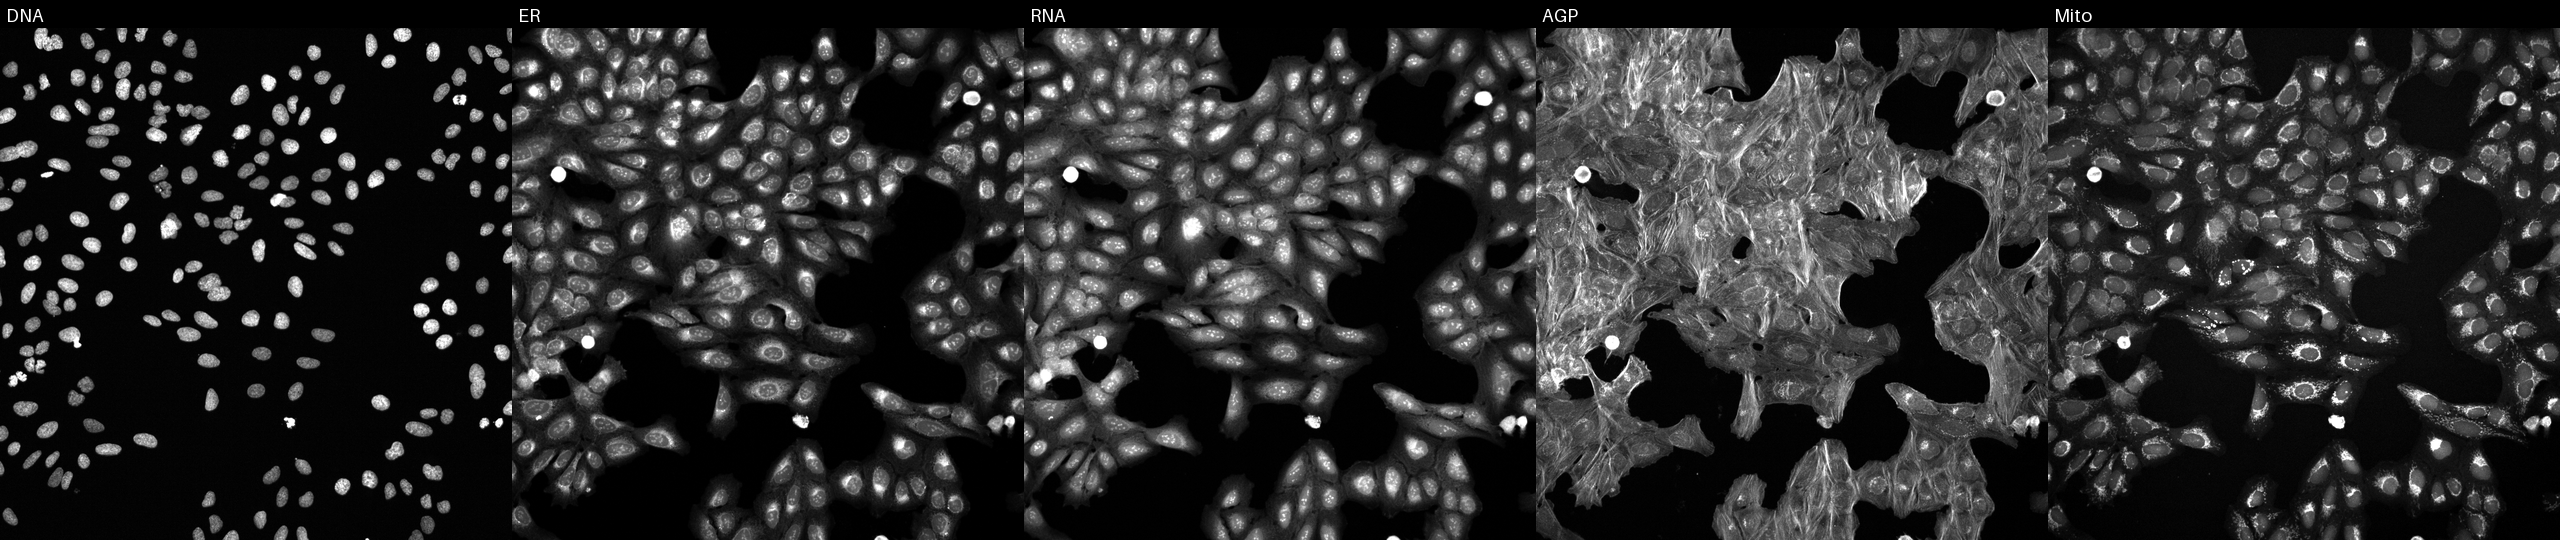
High-content fluorescence microscopy (Cell Painting). Cell line: U2OS. Perturbation: treated with a small-molecule compound (JUMP id JCP2022_021857). Panels show, left to right, DNA (nuclei); ER (endoplasmic reticulum); RNA (nucleoli and cytoplasmic RNA); AGP (actin cytoskeleton, Golgi, and plasma membrane); Mito (mitochondria). Source 6, plate 110000293093, well F01.